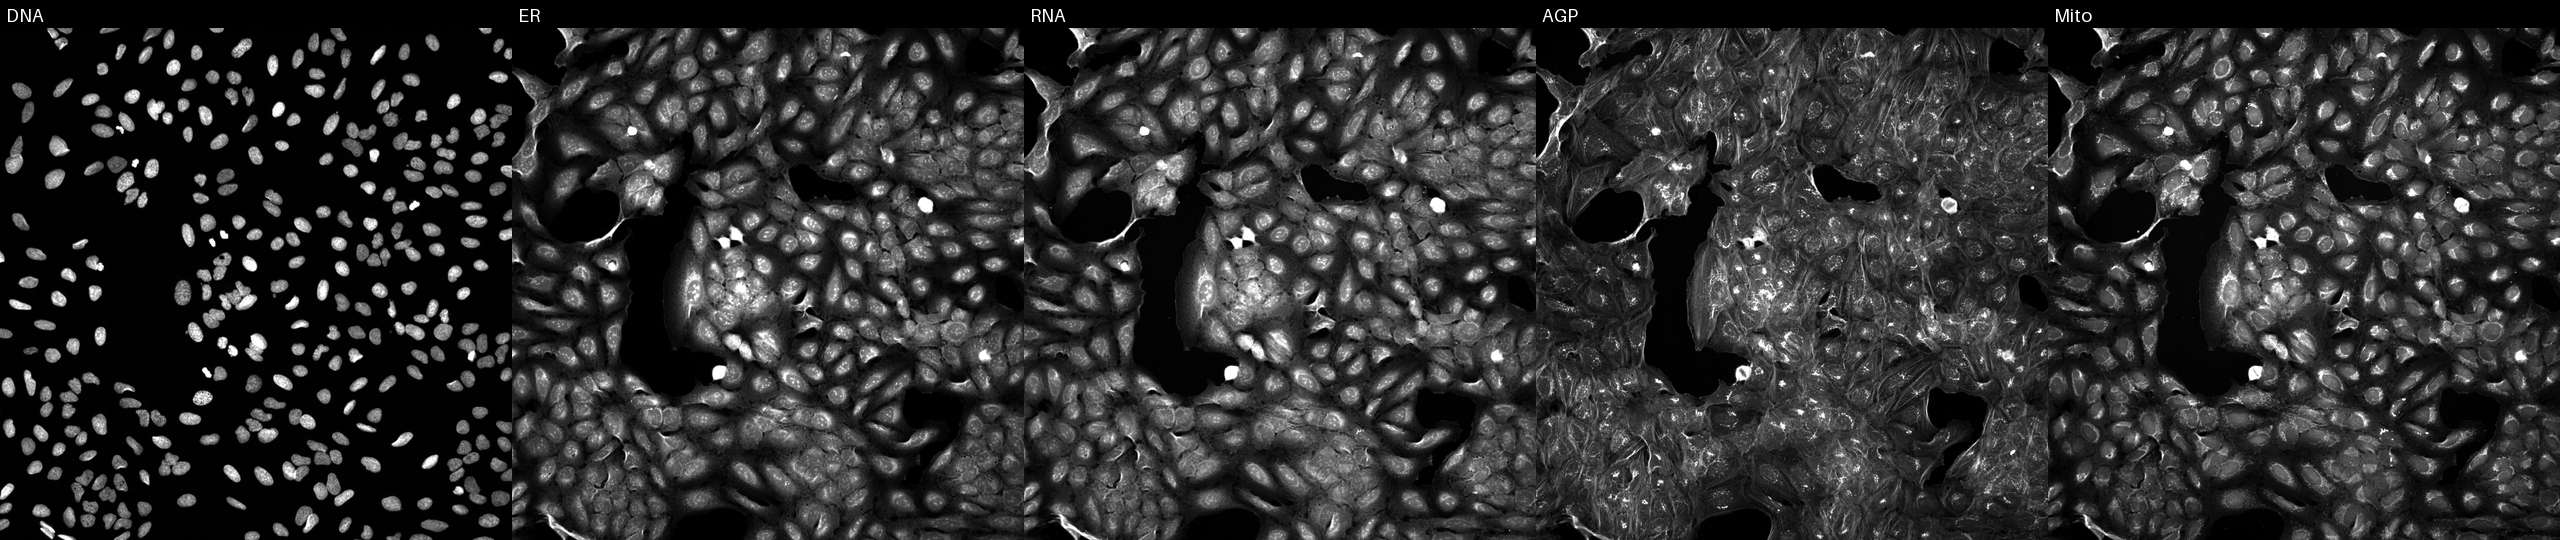
Panels show, left to right, DNA, ER, RNA, AGP, and Mito. U2OS osteosarcoma cells treated with a small-molecule compound (JUMP id JCP2022_056783). Cell Painting assay, JUMP-CP dataset. Source 5, plate APTJUM105, well K12.